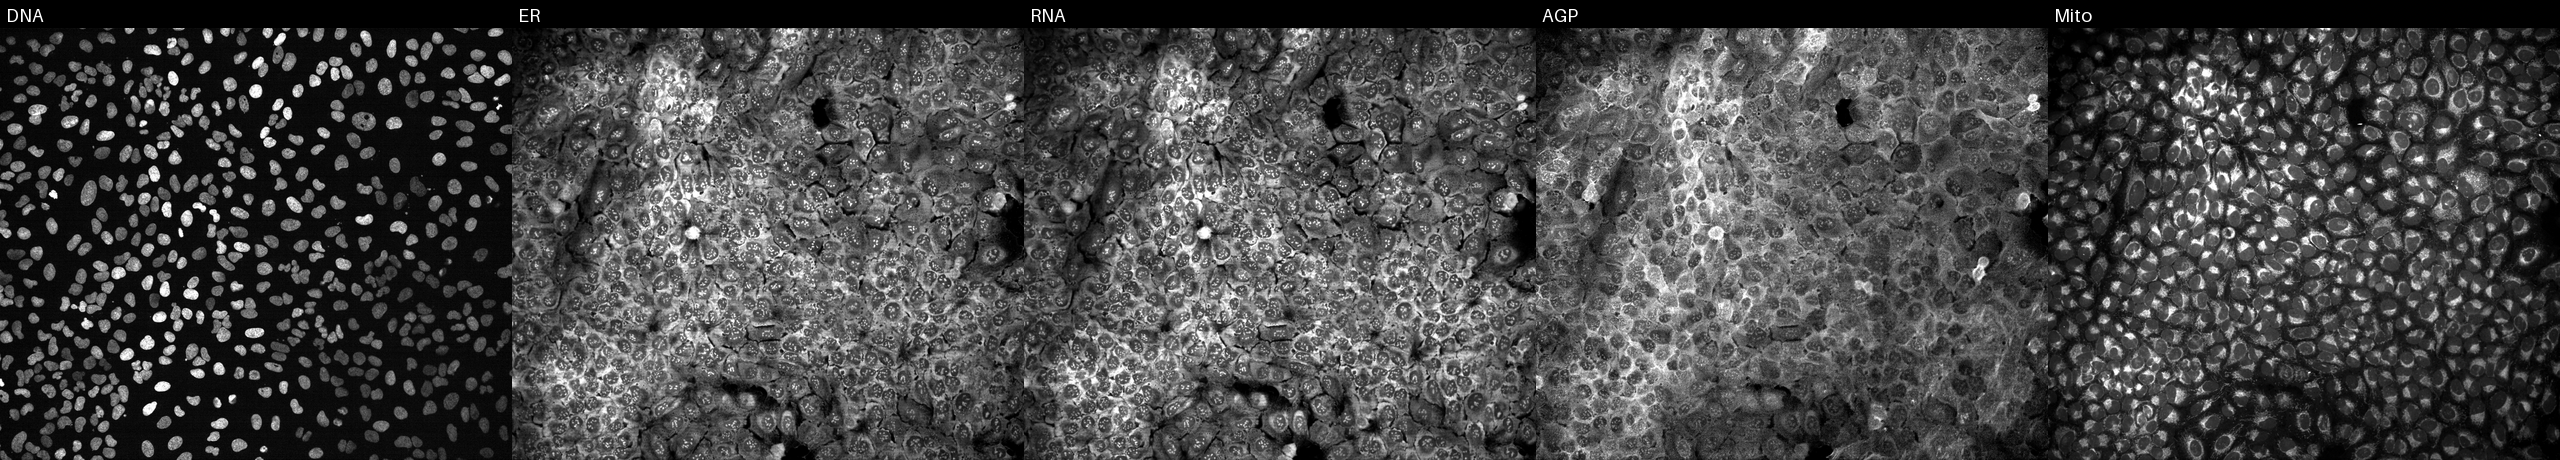
U2OS cells, Cell Painting assay, following CRISPR knockout of RAD1. Channels (left→right): Hoechst 33342, concanavalin A, SYTO 14, phalloidin and WGA, MitoTracker. Each panel is percentile-stretched 16-bit fluorescence.